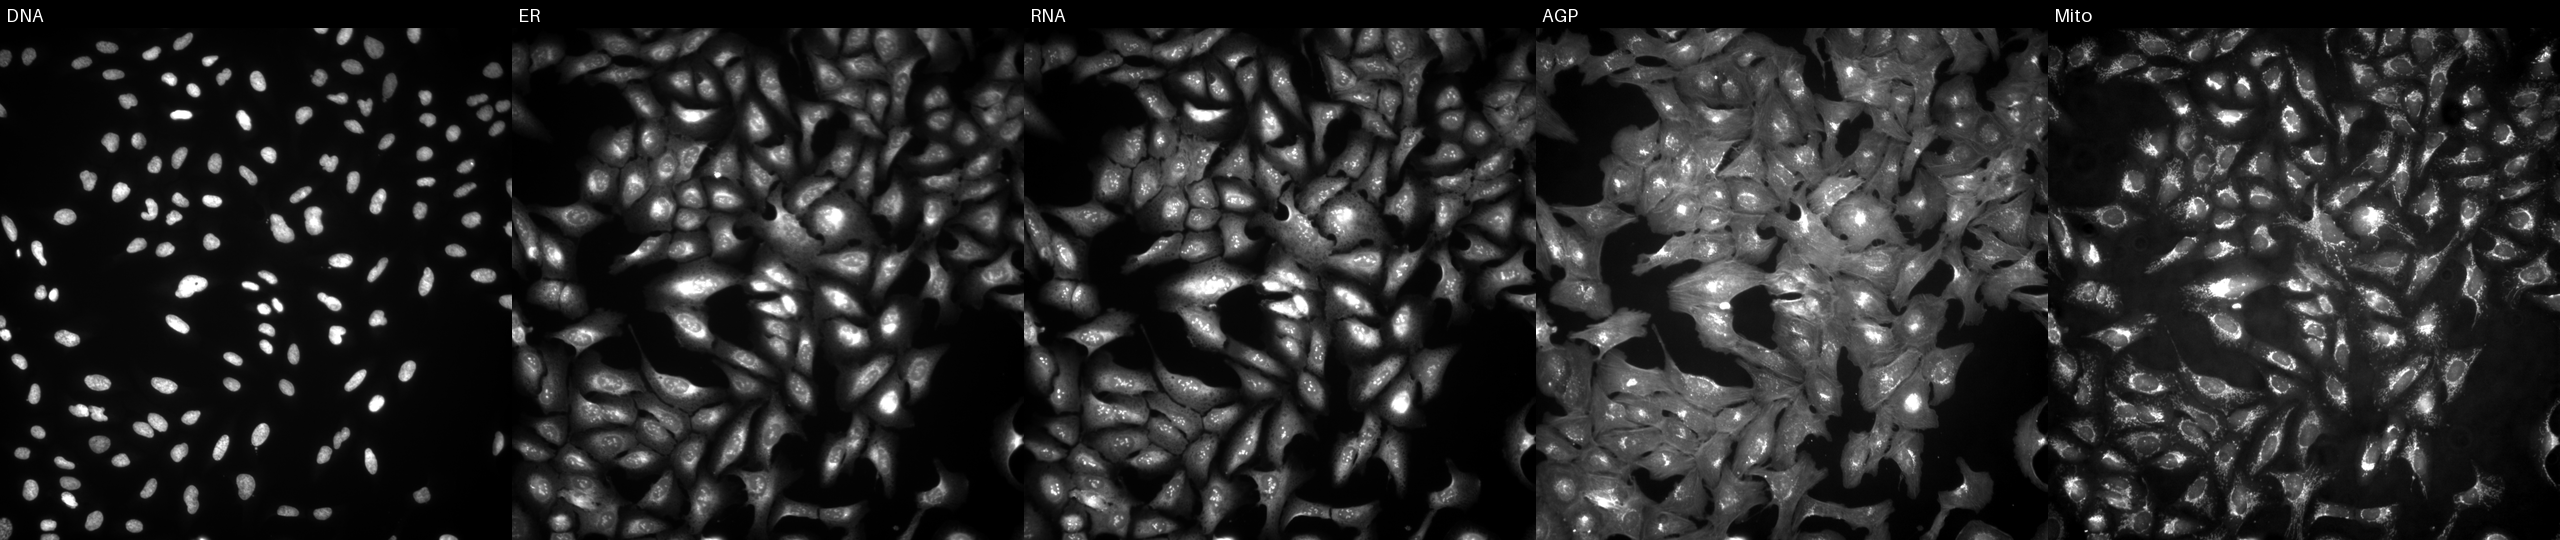
This image strip shows the five Cell Painting channels for a single field of U2OS cells transduced with an ORF construct for MGC16025. Panels show, left to right, DNA (nuclei); ER (endoplasmic reticulum); RNA (nucleoli and cytoplasmic RNA); AGP (actin cytoskeleton, Golgi, and plasma membrane); Mito (mitochondria). Source 4, plate BR00123509, well E18.